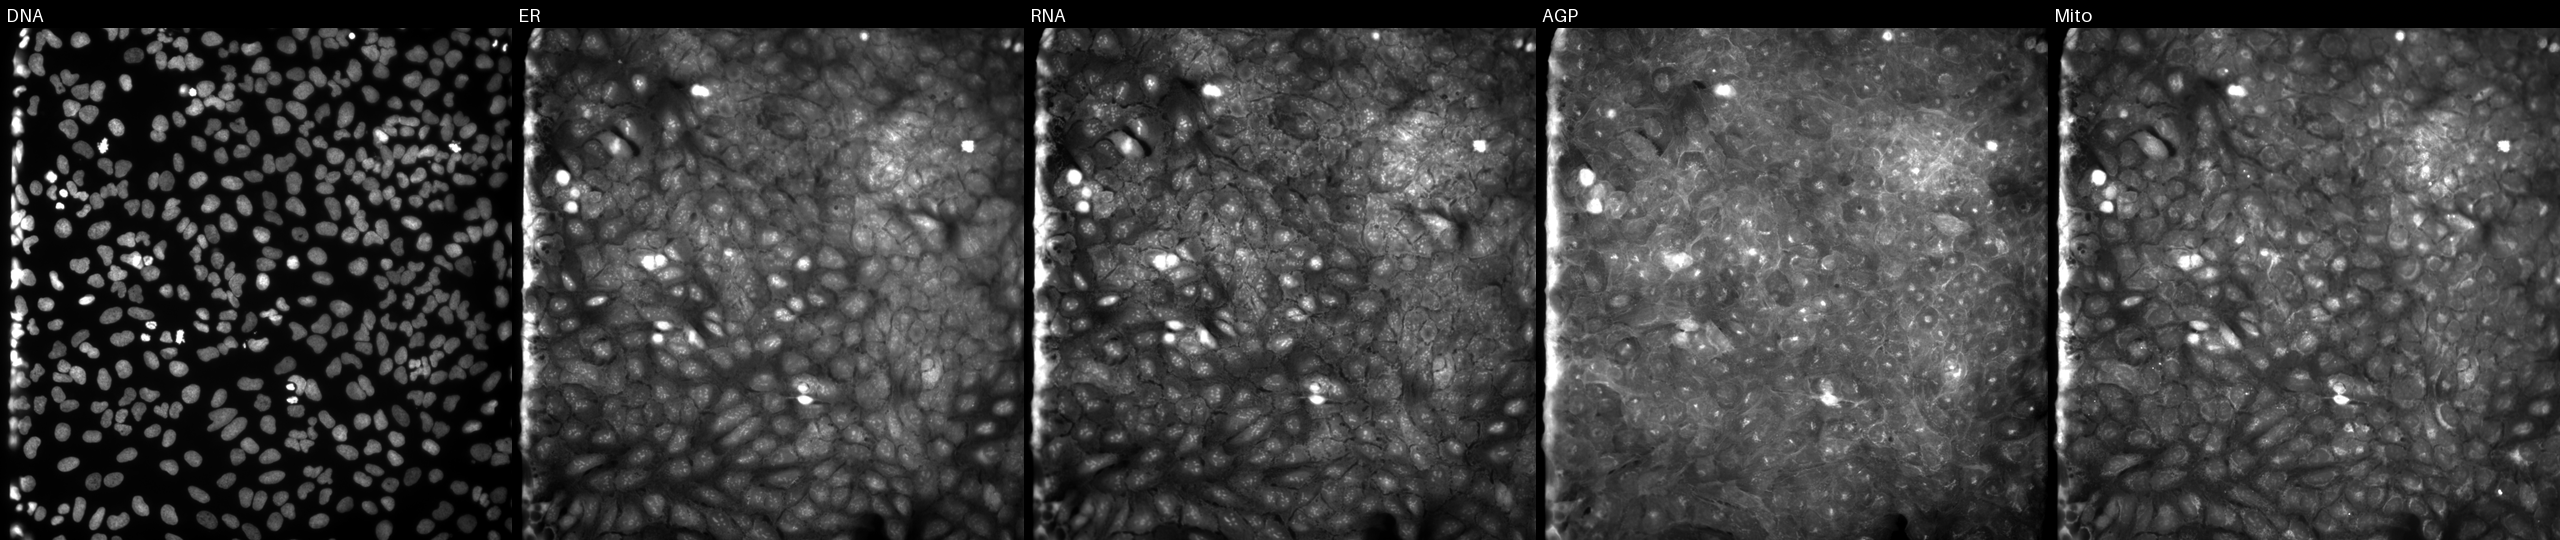
From left to right: DNA, ER, RNA, AGP, and Mito. U2OS osteosarcoma cells exposed to a small-molecule compound (InChIKey ZFSGYLNRFAJQOQ-UHFFFAOYSA-N). Cell Painting assay, JUMP-CP dataset. Source 9, plate GR00003382, well O04.